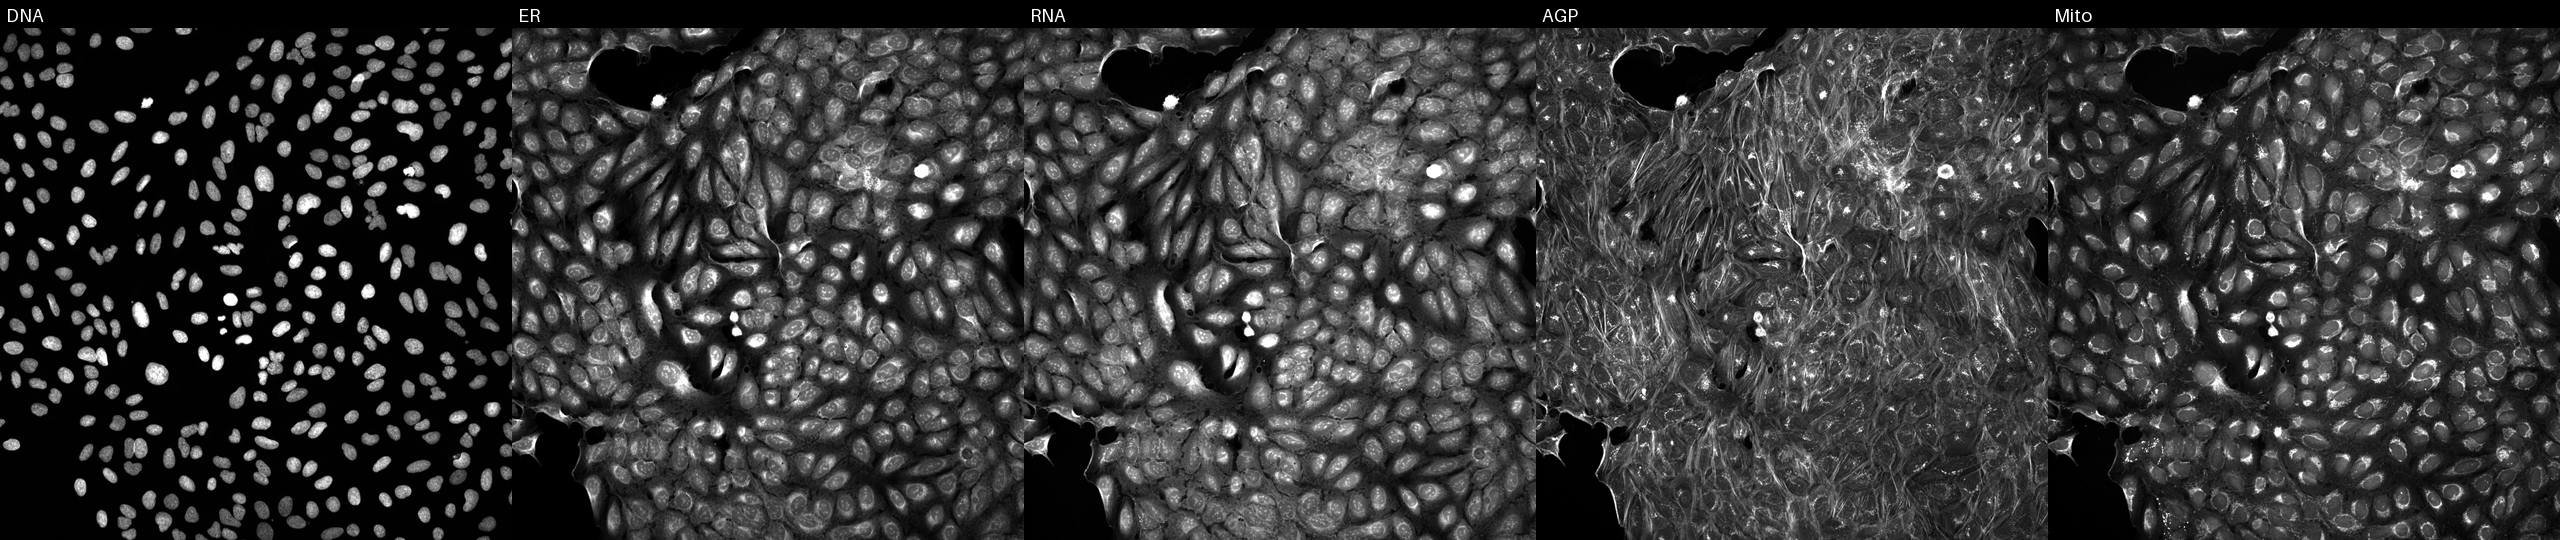
High-content fluorescence microscopy (Cell Painting). Cell line: U2OS. Perturbation: treated with a small-molecule compound [SMILES: CCCCCCCCC=CCCCCCCCC(=O)OC(CO)CO] (JUMP id JCP2022_090768). Channels (left→right): DNA (nuclei); ER (endoplasmic reticulum); RNA (nucleoli and cytoplasmic RNA); AGP (actin cytoskeleton, Golgi, and plasma membrane); Mito (mitochondria).